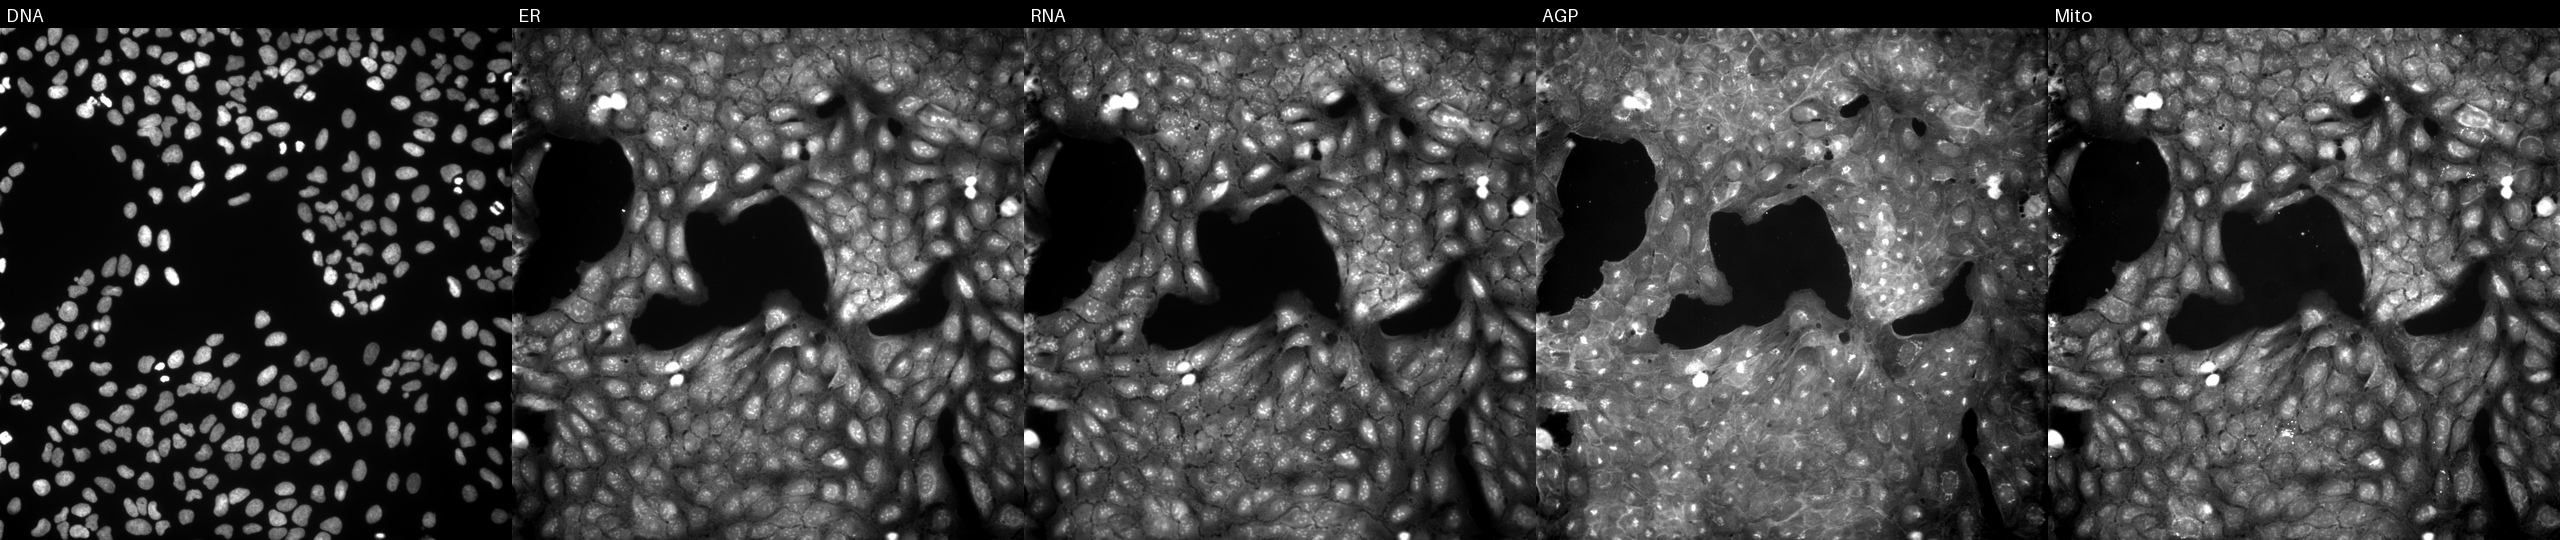
High-content fluorescence microscopy (Cell Painting). Cell line: U2OS. Perturbation: treated with a small-molecule compound (InChIKey NKZWAUXPSDPBMX-UHFFFAOYSA-N) (JUMP id JCP2022_059696). Panels show, left to right, Hoechst 33342, concanavalin A, SYTO 14, phalloidin and WGA, MitoTracker.